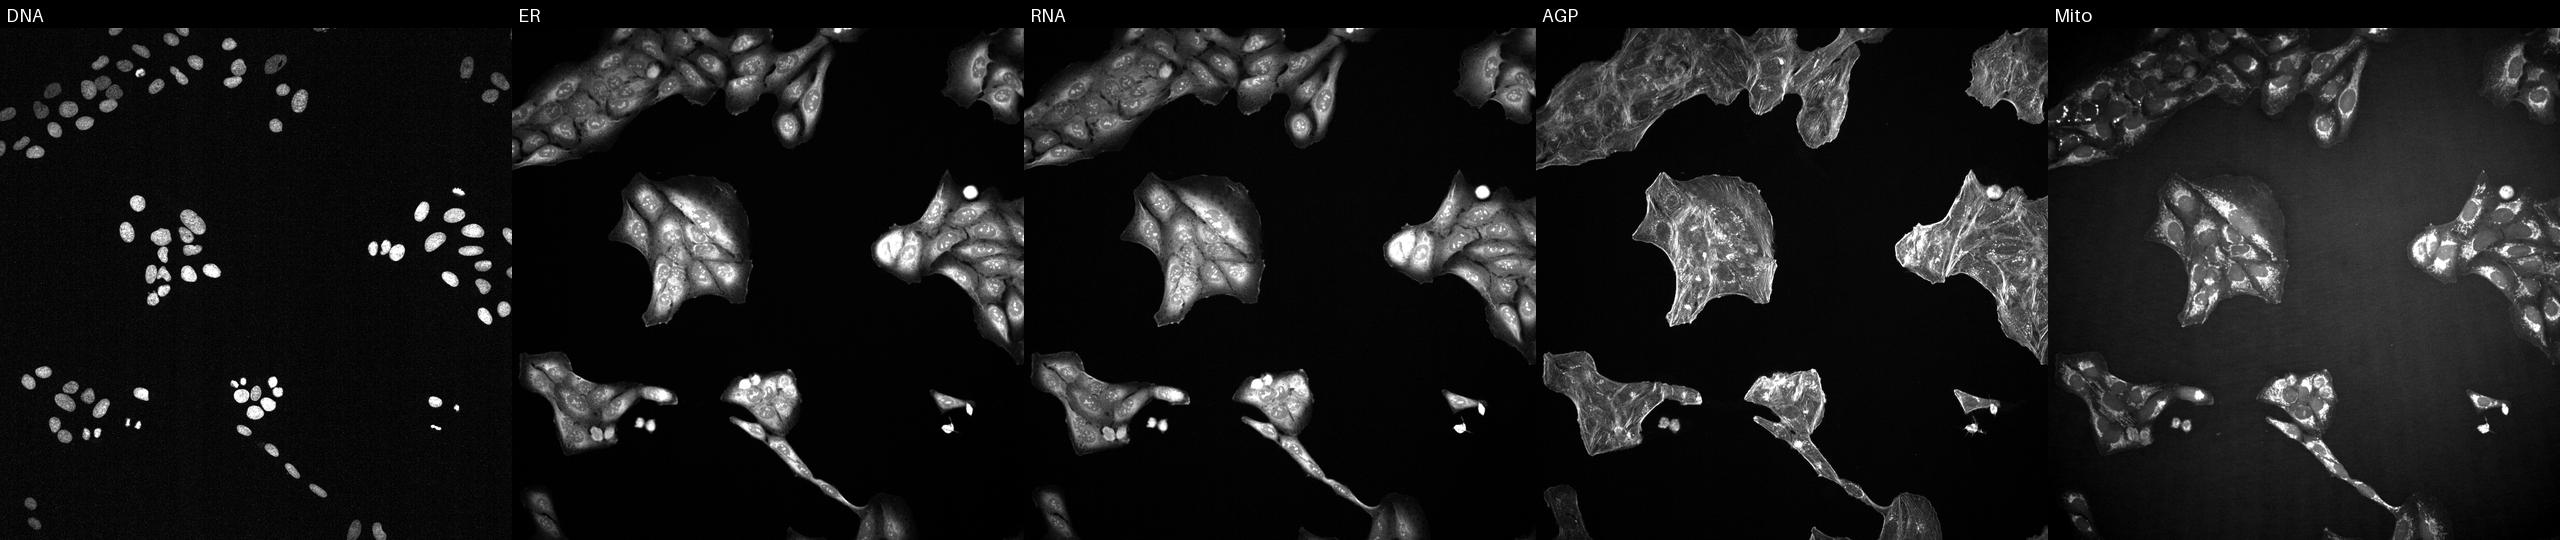
U2OS cells, Cell Painting assay, exposed to a small-molecule compound (InChIKey QUIIIYITNGOFEI-UHFFFAOYSA-N) [SMILES: Cc1ccc(-n2sc(=O)n(Cc3ccc(F)cc3)c2=O)cc1] (JUMP id JCP2022_075930). From left to right: DNA, ER, RNA, AGP, and Mito. Each panel is percentile-stretched 16-bit fluorescence. Source 2, plate 1053599503, well C12.